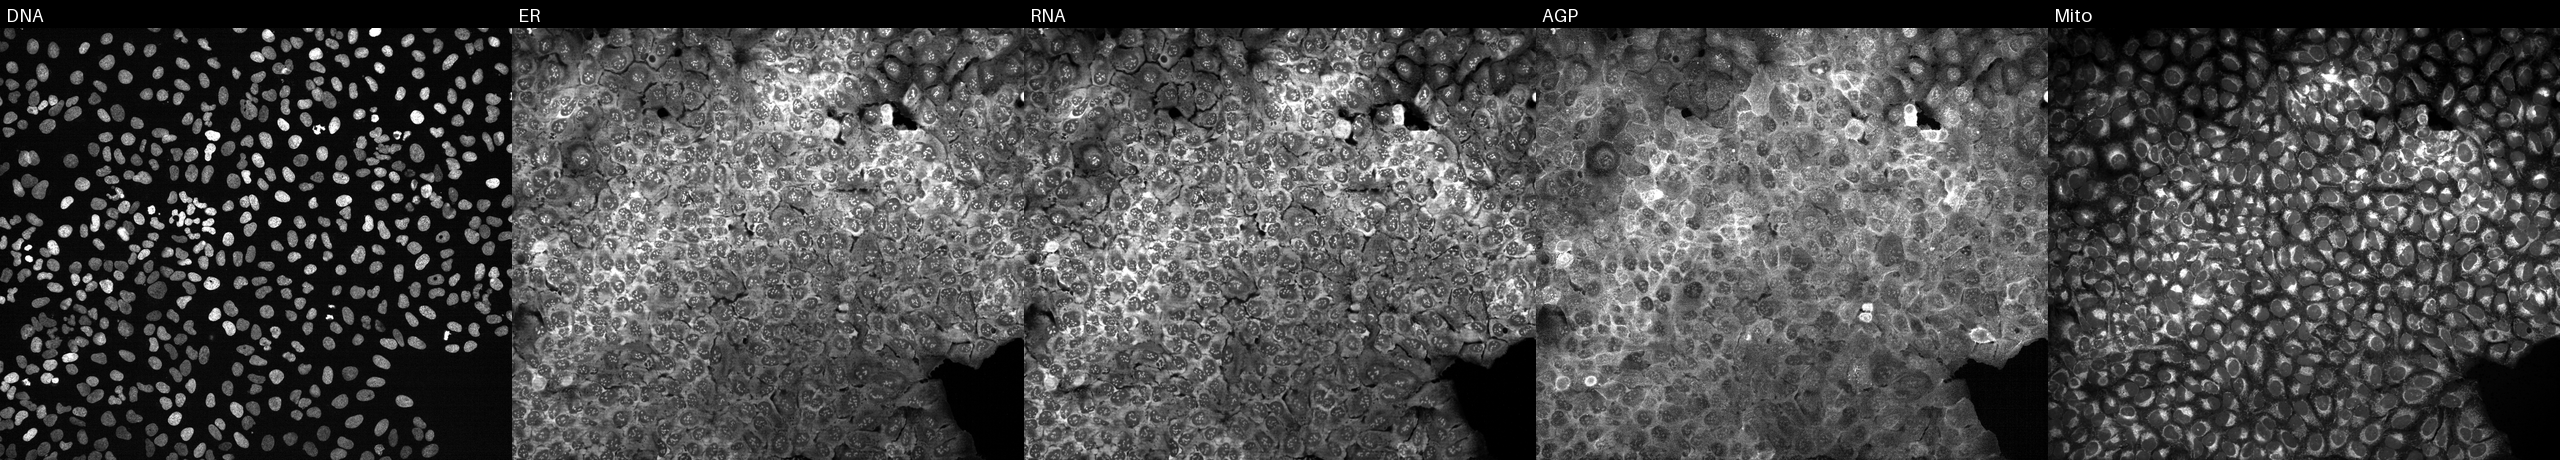
High-content fluorescence microscopy (Cell Painting). Cell line: U2OS. Perturbation: CRISPR-edited to disrupt ST8SIA6 (JUMP id JCP2022_806816). The five panels, left to right, show DNA (nuclei); ER (endoplasmic reticulum); RNA (nucleoli and cytoplasmic RNA); AGP (actin cytoskeleton, Golgi, and plasma membrane); Mito (mitochondria).